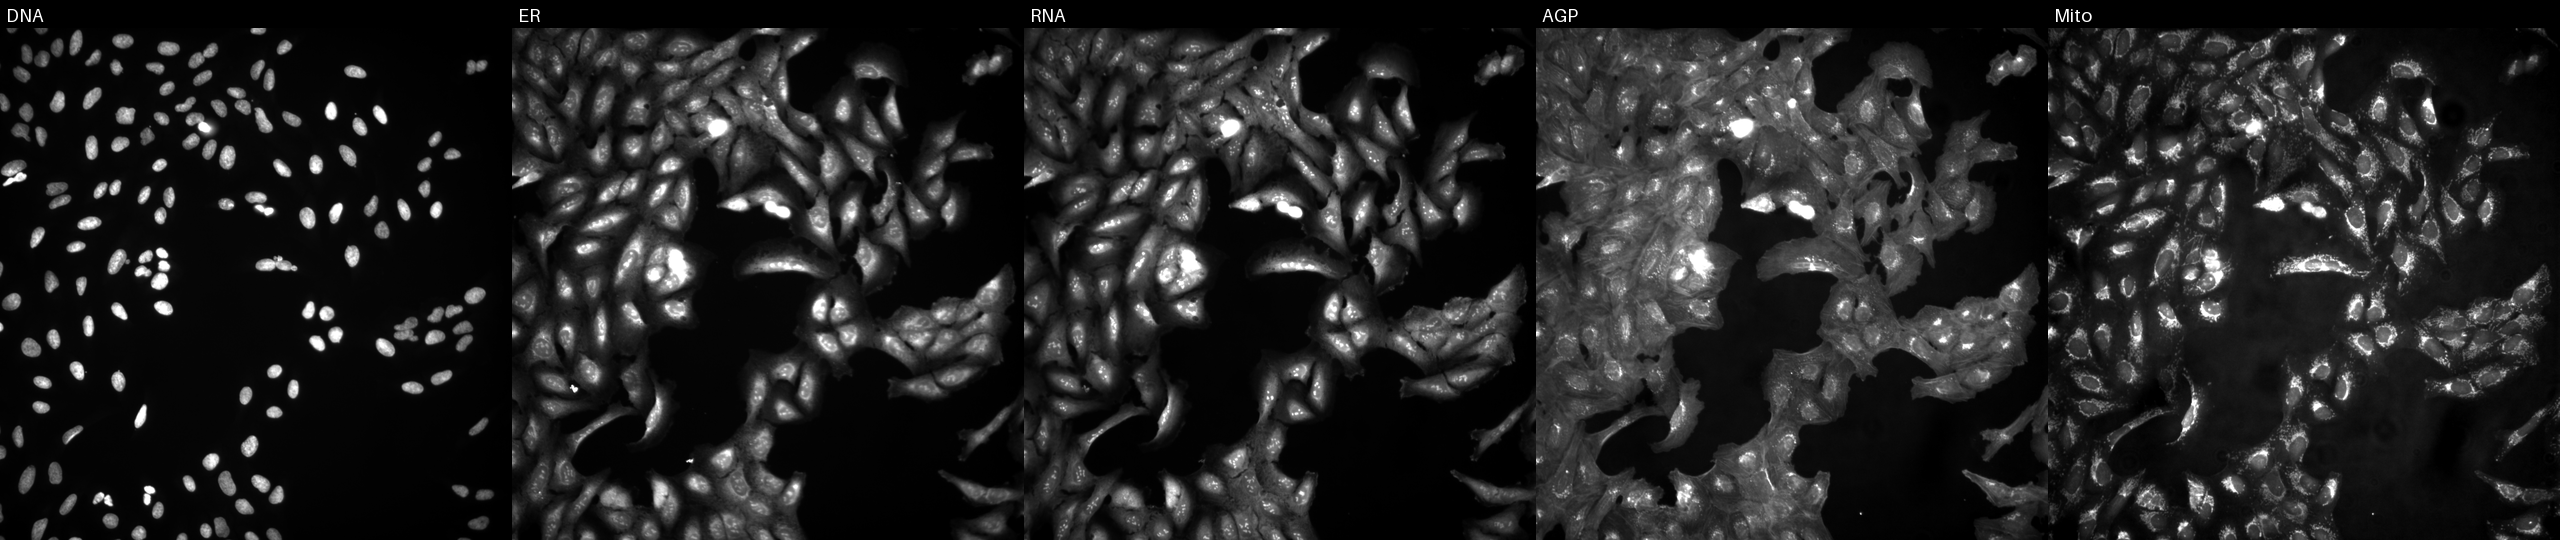
This image strip shows the five Cell Painting channels for a single field of U2OS cells in an empty control well (no perturbation) (JUMP id JCP2022_999999). The five panels, left to right, show DNA, ER, RNA, AGP, and Mito.